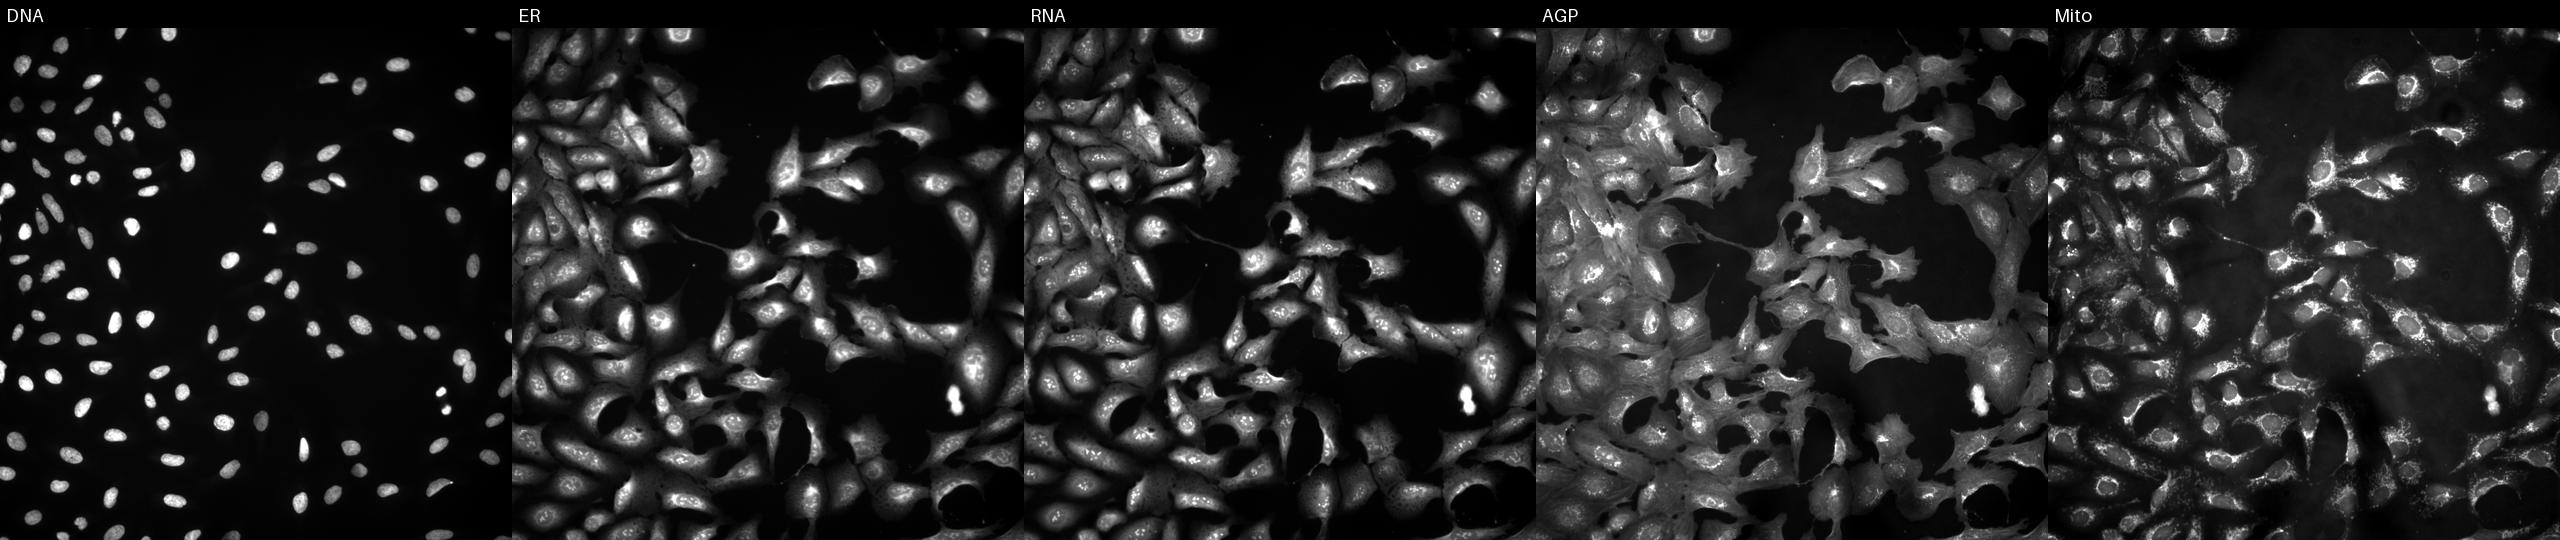
Panels show, left to right, DNA, ER, RNA, AGP, and Mito. U2OS osteosarcoma cells transduced with an ORF construct for VPS45 (JUMP id JCP2022_902502). Cell Painting assay, JUMP-CP dataset.